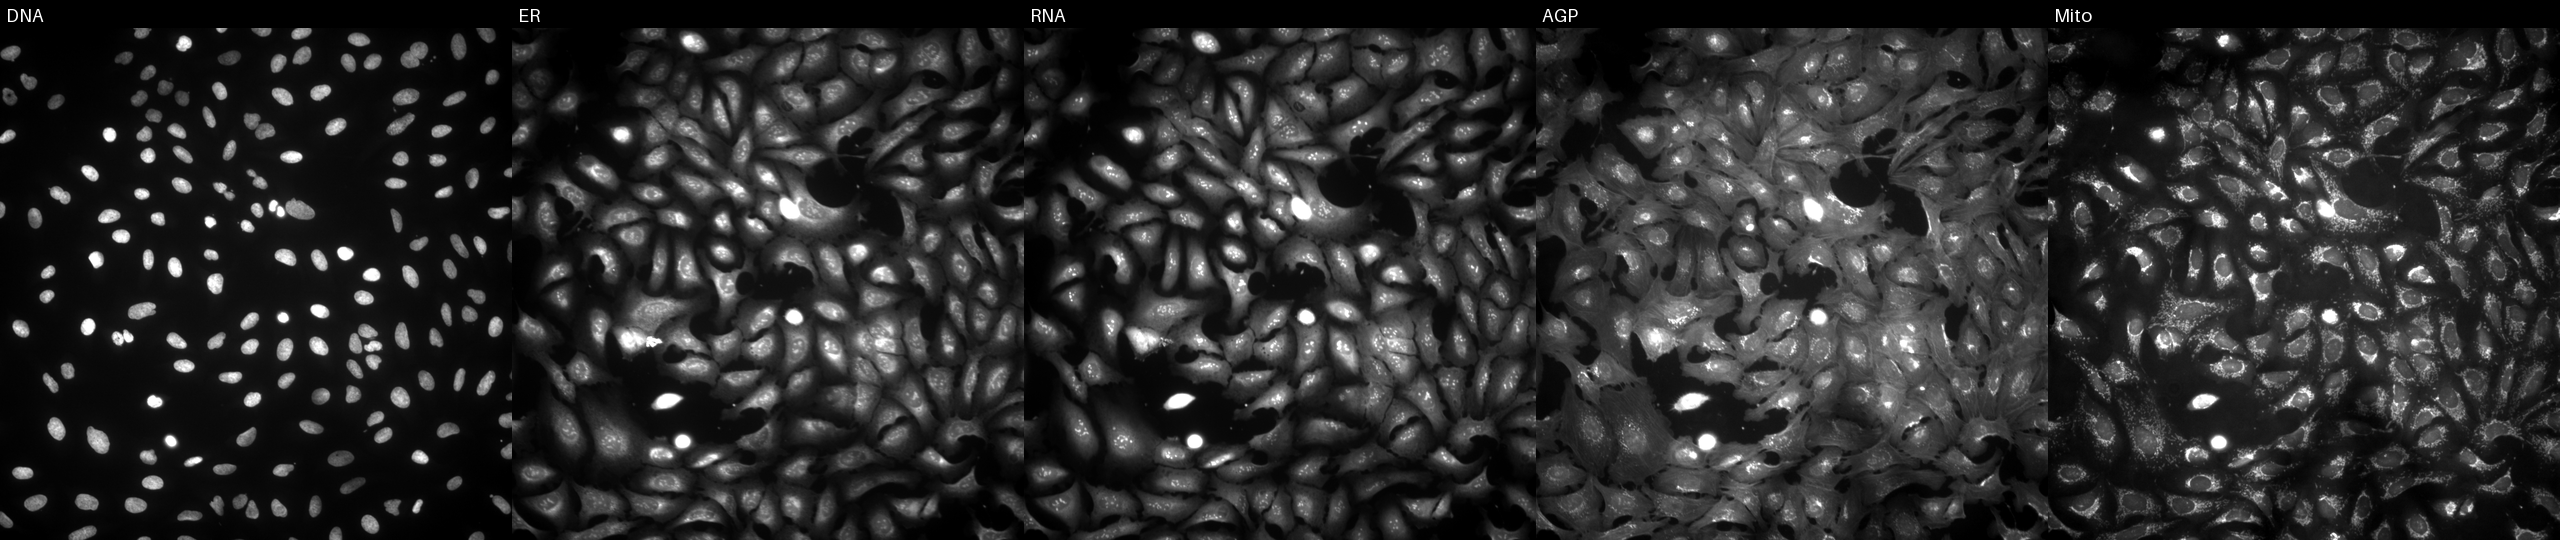
High-content fluorescence microscopy (Cell Painting). Cell line: U2OS. Perturbation: with KRT86 overexpressed (ORF) (JUMP id JCP2022_900863). Channels (left→right): DNA, ER, RNA, AGP, and Mito. Source 4, plate BR00123506, well A01.